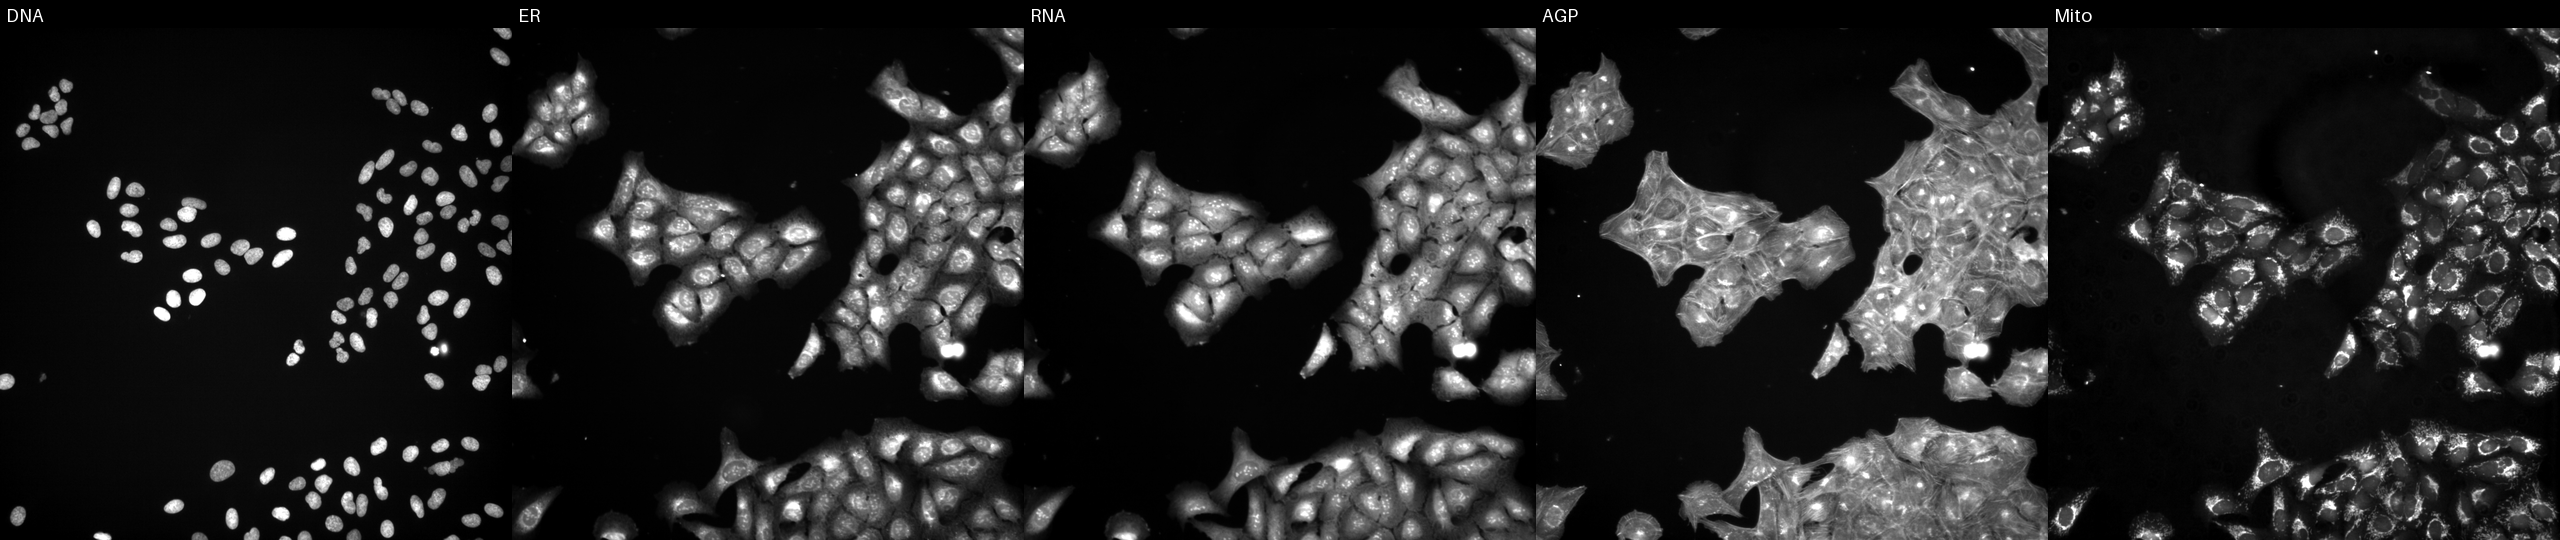
High-content fluorescence microscopy (Cell Painting). Cell line: U2OS. Perturbation: exposed to a small-molecule compound (InChIKey NYNZQNWKBKUAII-UHFFFAOYSA-N) (JUMP id JCP2022_062184). Panels show, left to right, DNA (nuclei); ER (endoplasmic reticulum); RNA (nucleoli and cytoplasmic RNA); AGP (actin cytoskeleton, Golgi, and plasma membrane); Mito (mitochondria). Source 3, plate JCPQC053, well O21.